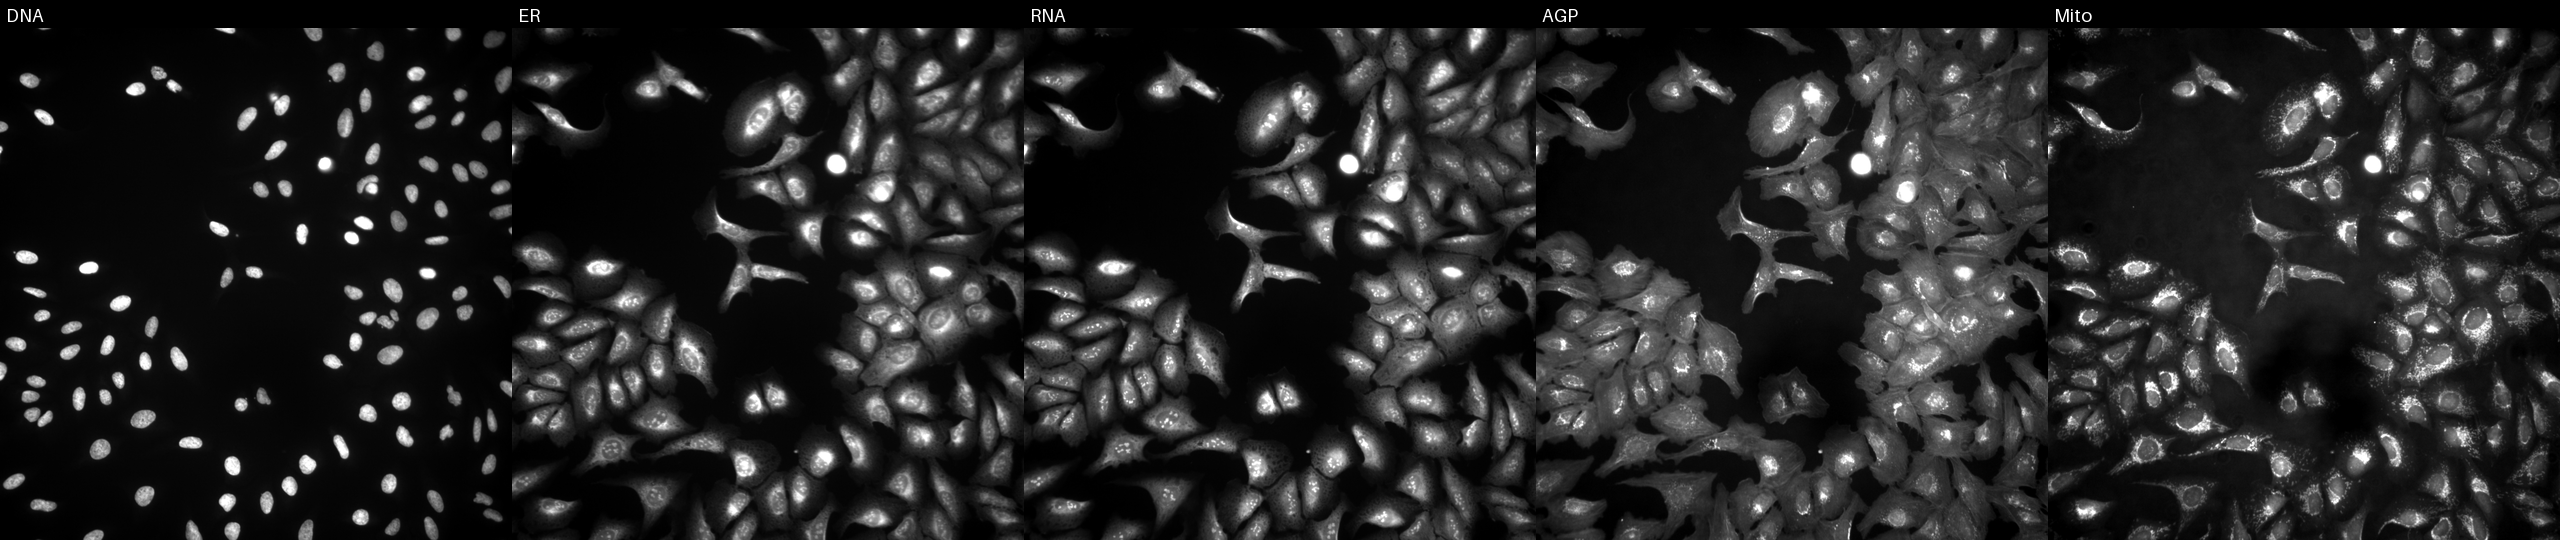
U2OS cells, Cell Painting assay, transduced with ORF construct ccsbBroad304_13796 (gene symbol not annotated) (JUMP id JCP2022_912862). From left to right: DNA, ER, RNA, AGP, and Mito. Each panel is percentile-stretched 16-bit fluorescence.